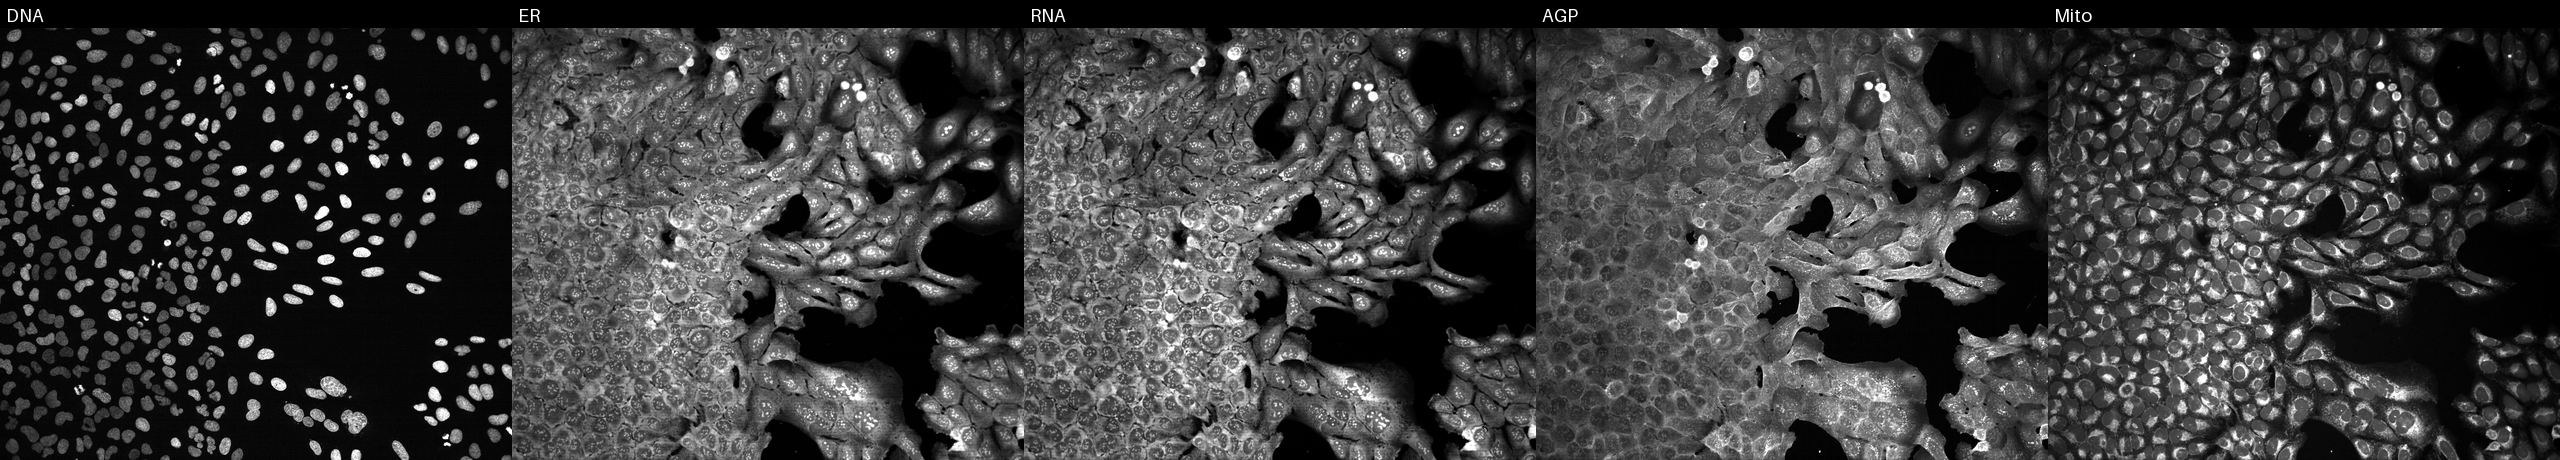
U2OS cells, Cell Painting assay, with a non-targeting CRISPR guide (negative control). Panels show, left to right, DNA, ER, RNA, AGP, and Mito. Each panel is percentile-stretched 16-bit fluorescence.